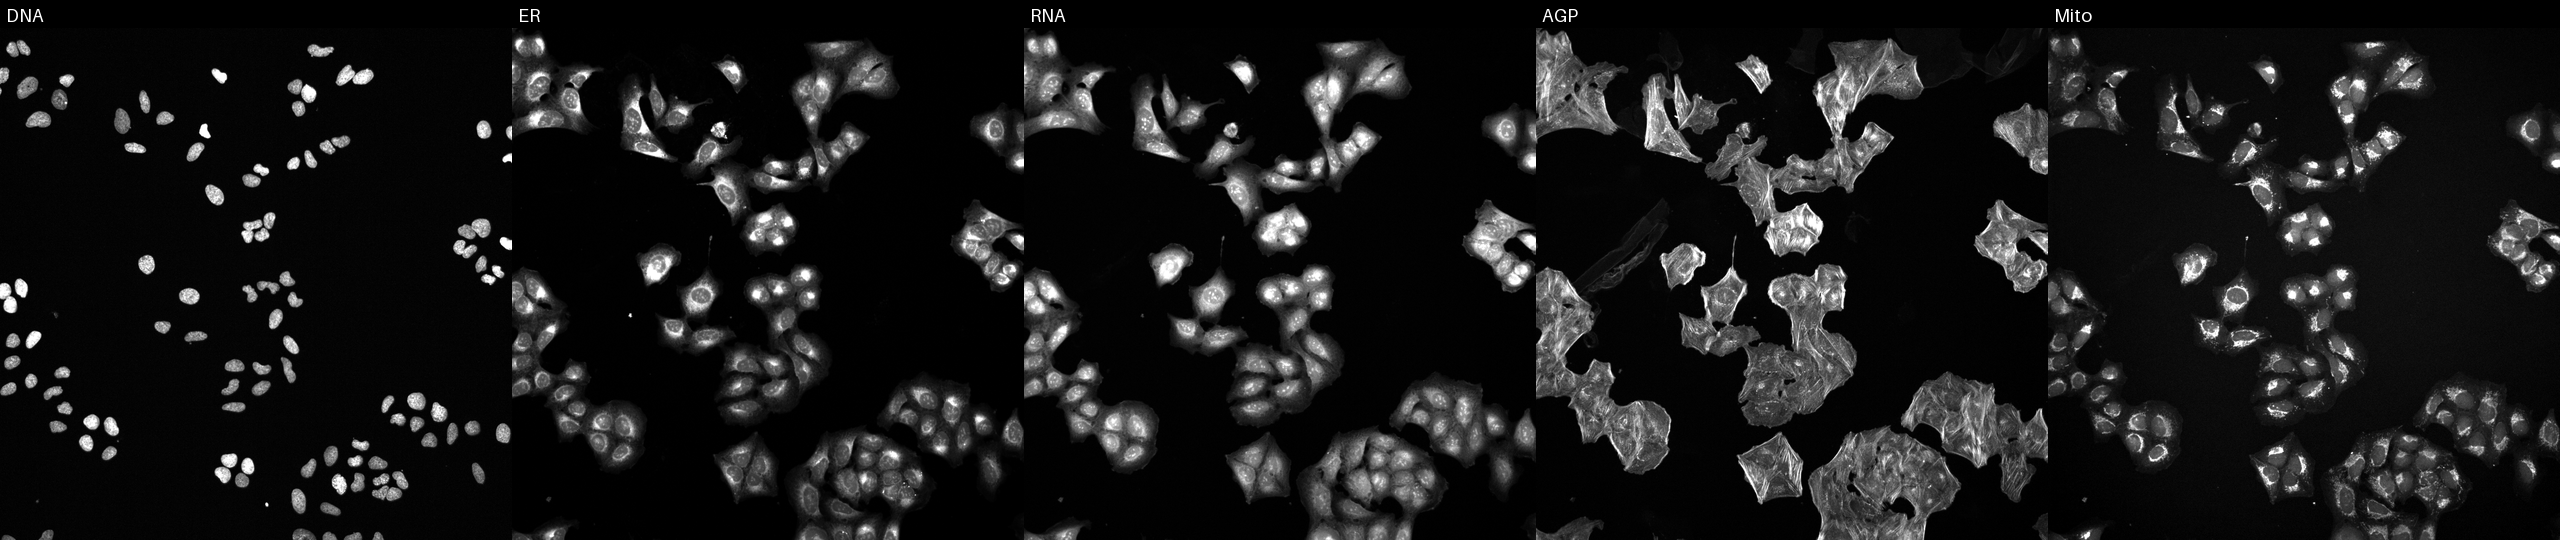
JUMP Cell Painting — TARGET2 plate. U2OS cells exposed to the positive-control compound NVS-PAK1-1. Channels (left→right): DNA (nuclei); ER (endoplasmic reticulum); RNA (nucleoli and cytoplasmic RNA); AGP (actin cytoskeleton, Golgi, and plasma membrane); Mito (mitochondria).